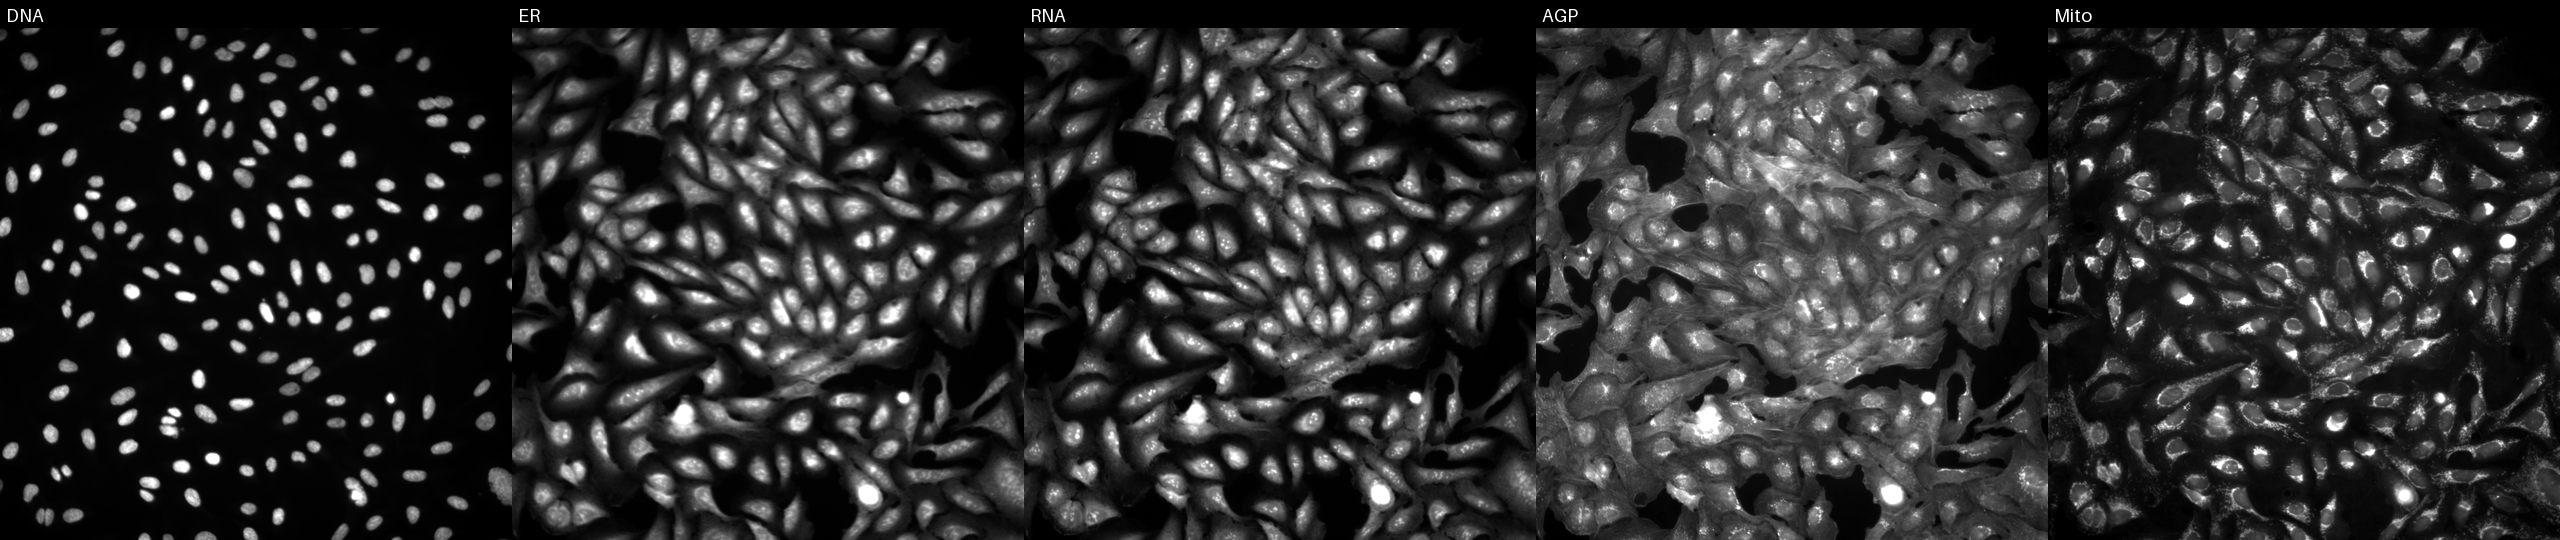
The five panels, left to right, show DNA (nuclei); ER (endoplasmic reticulum); RNA (nucleoli and cytoplasmic RNA); AGP (actin cytoskeleton, Golgi, and plasma membrane); Mito (mitochondria). U2OS osteosarcoma cells untreated (empty-well control) (JUMP id JCP2022_999999). Cell Painting assay, JUMP-CP dataset. Source 4, plate BR00124793, well I09.